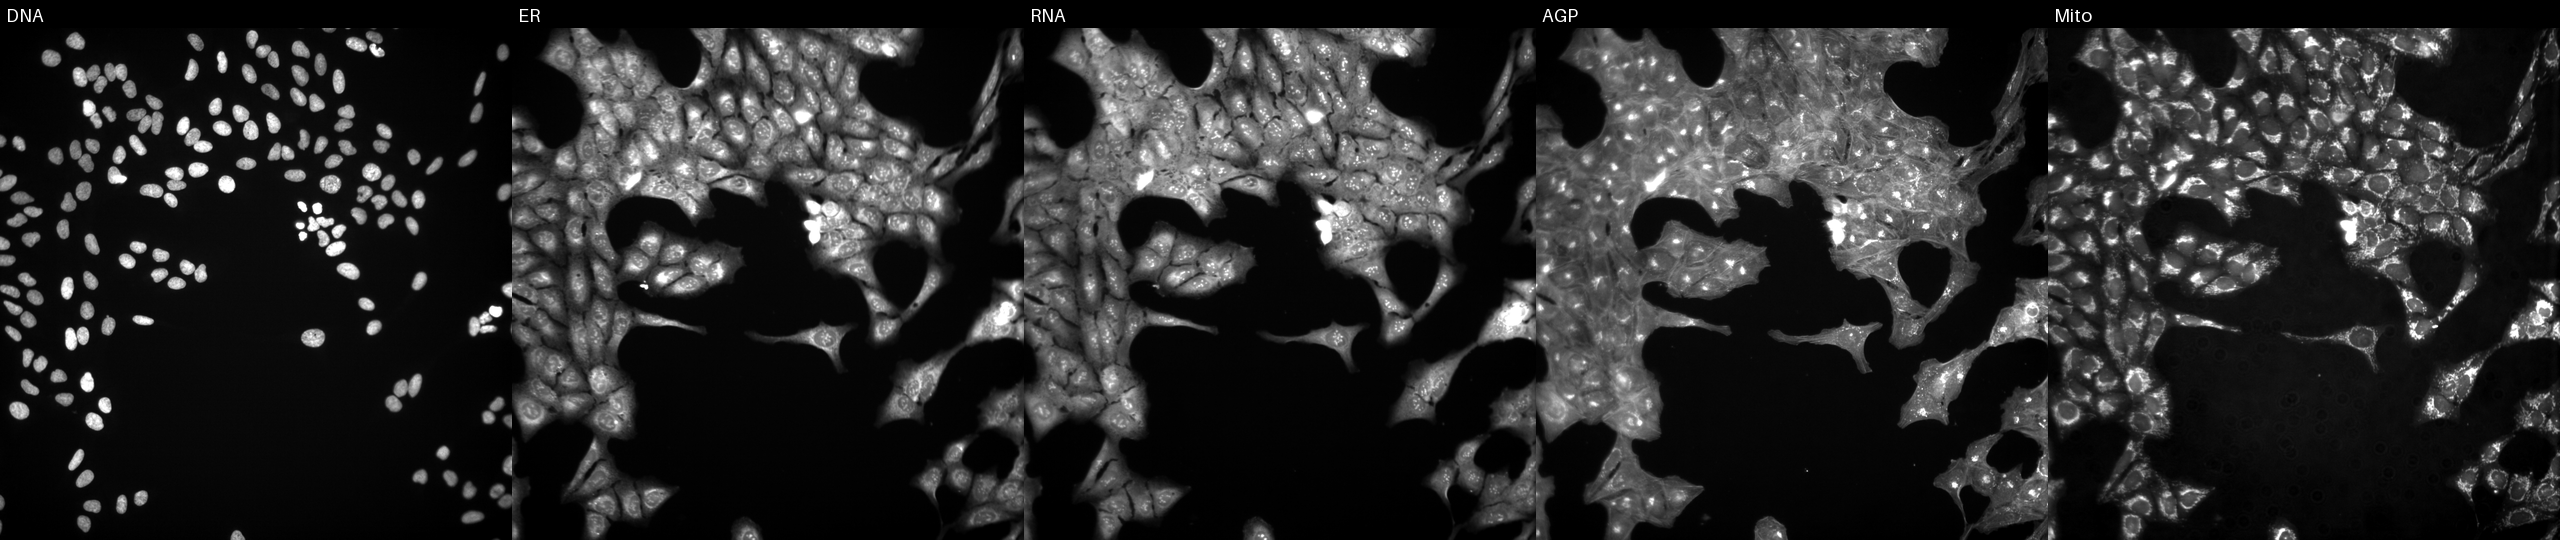
Five-channel Cell Painting image of U2OS cells exposed to a small-molecule compound (InChIKey YMDXSGBNCBQYGC-UHFFFAOYSA-N). The five panels, left to right, show DNA, ER, RNA, AGP, and Mito.